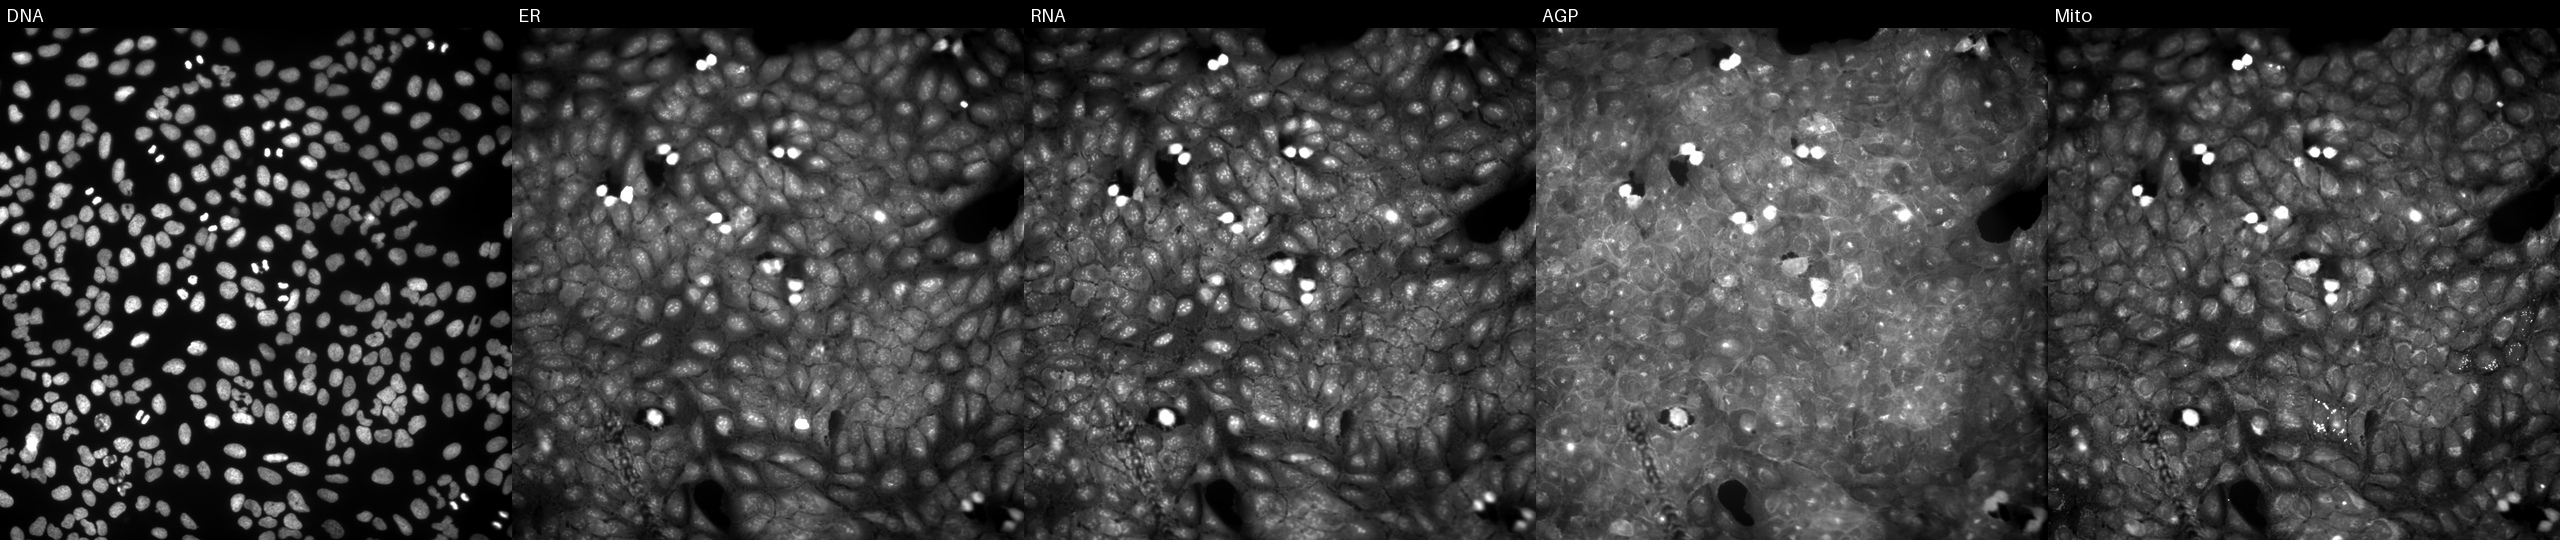
Panels show, left to right, DNA (nuclei); ER (endoplasmic reticulum); RNA (nucleoli and cytoplasmic RNA); AGP (actin cytoskeleton, Golgi, and plasma membrane); Mito (mitochondria). U2OS osteosarcoma cells exposed to a small-molecule compound (InChIKey SOQQRPCGIHRQQC-UHFFFAOYSA-N) (JUMP id JCP2022_084622). Cell Painting assay, JUMP-CP dataset.